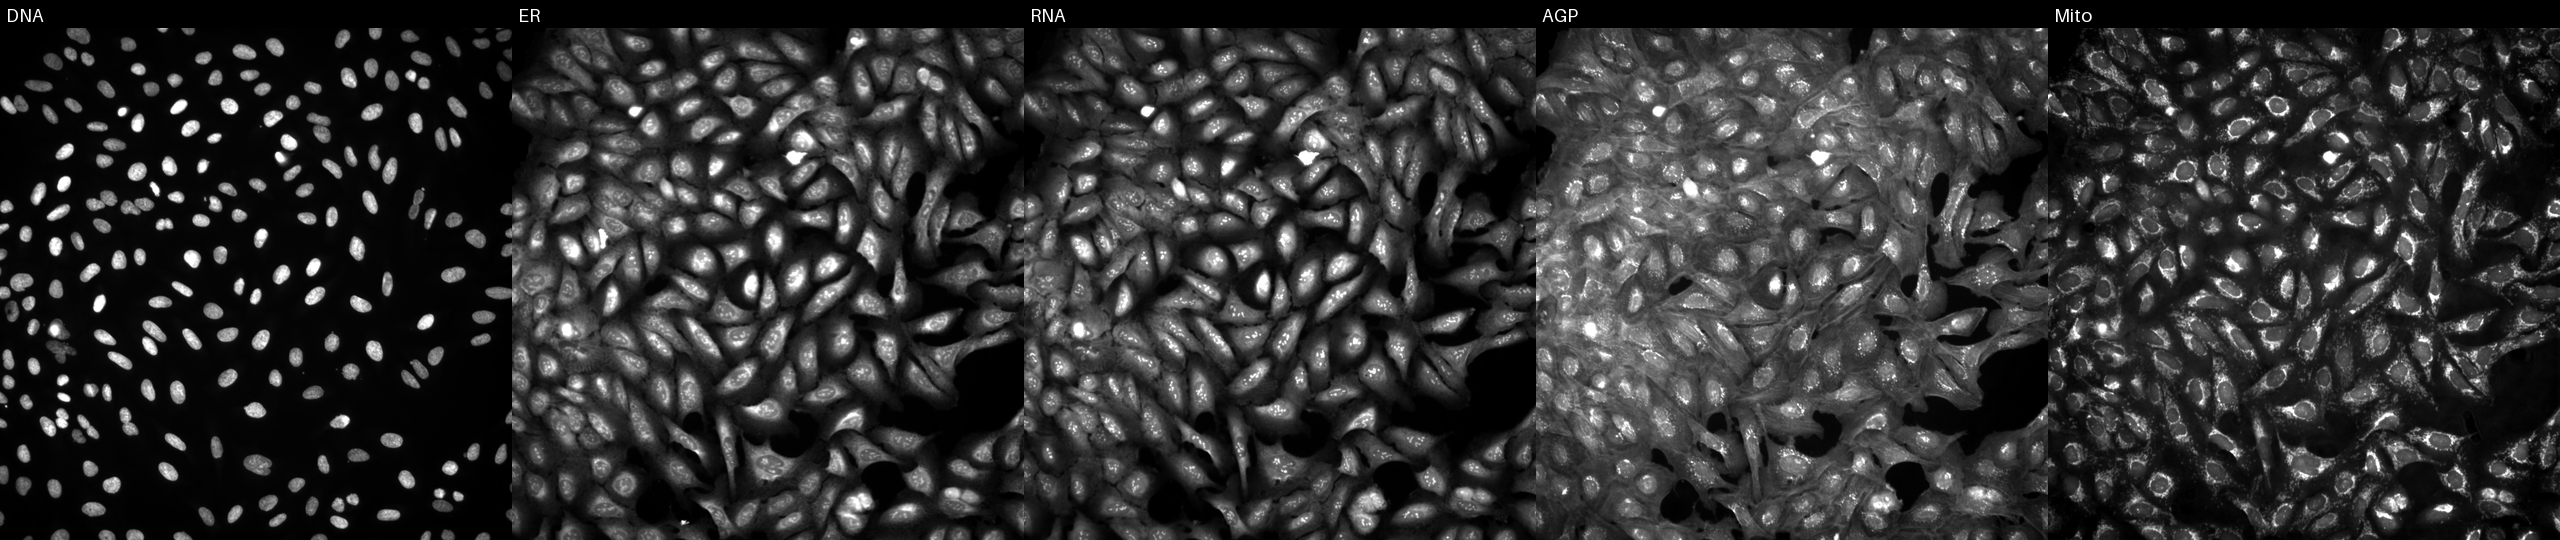
Channels (left→right): DNA (nuclei); ER (endoplasmic reticulum); RNA (nucleoli and cytoplasmic RNA); AGP (actin cytoskeleton, Golgi, and plasma membrane); Mito (mitochondria). U2OS osteosarcoma cells in an empty control well (no perturbation). Cell Painting assay, JUMP-CP dataset.